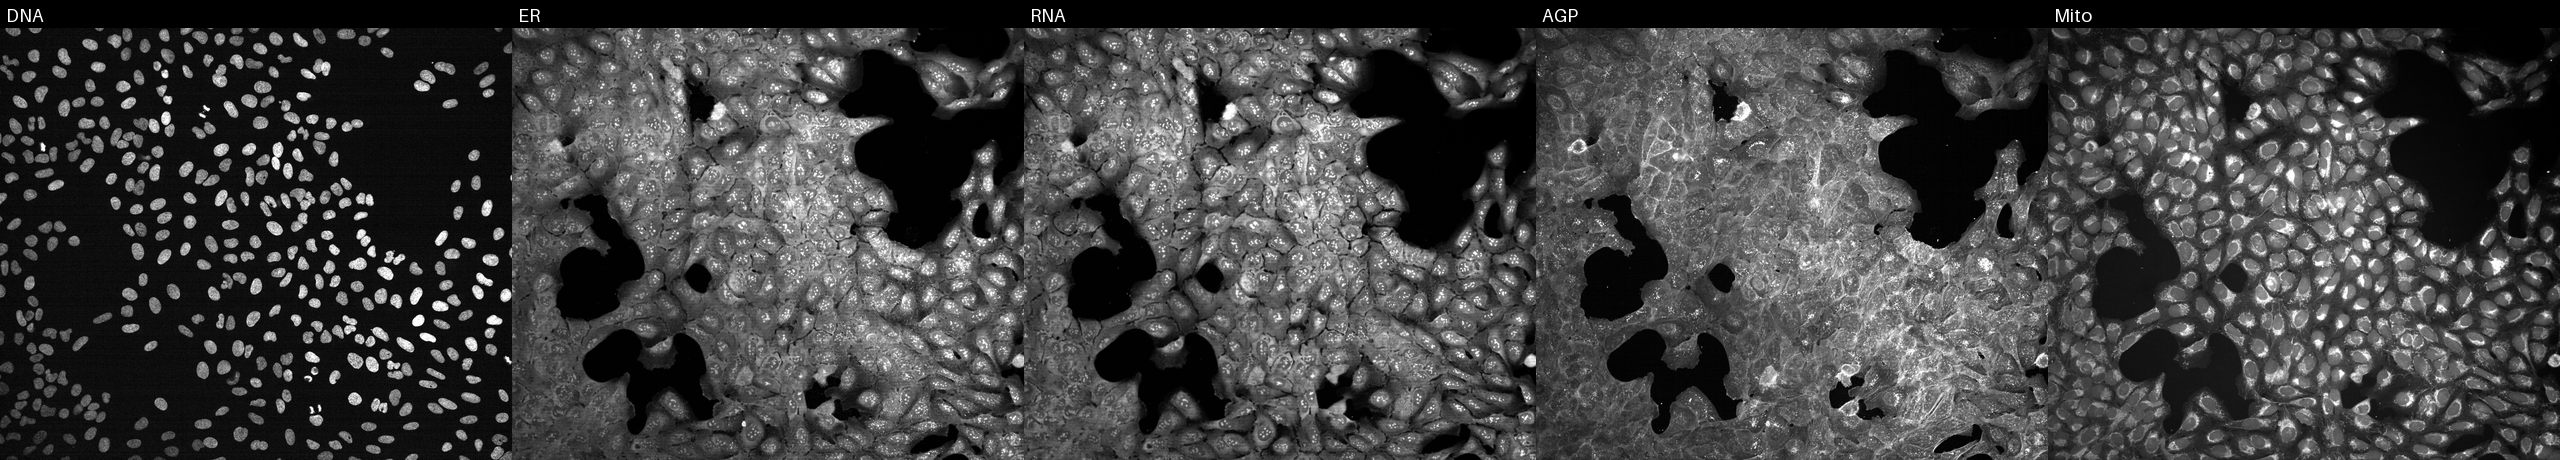
High-content fluorescence microscopy (Cell Painting). Cell line: U2OS. Perturbation: treated with a small-molecule compound (InChIKey WPEWQEMJFLWMLV-UHFFFAOYSA-N). The five panels, left to right, show DNA (nuclei); ER (endoplasmic reticulum); RNA (nucleoli and cytoplasmic RNA); AGP (actin cytoskeleton, Golgi, and plasma membrane); Mito (mitochondria). Source 7, plate CP3-SC1-25, well A07.